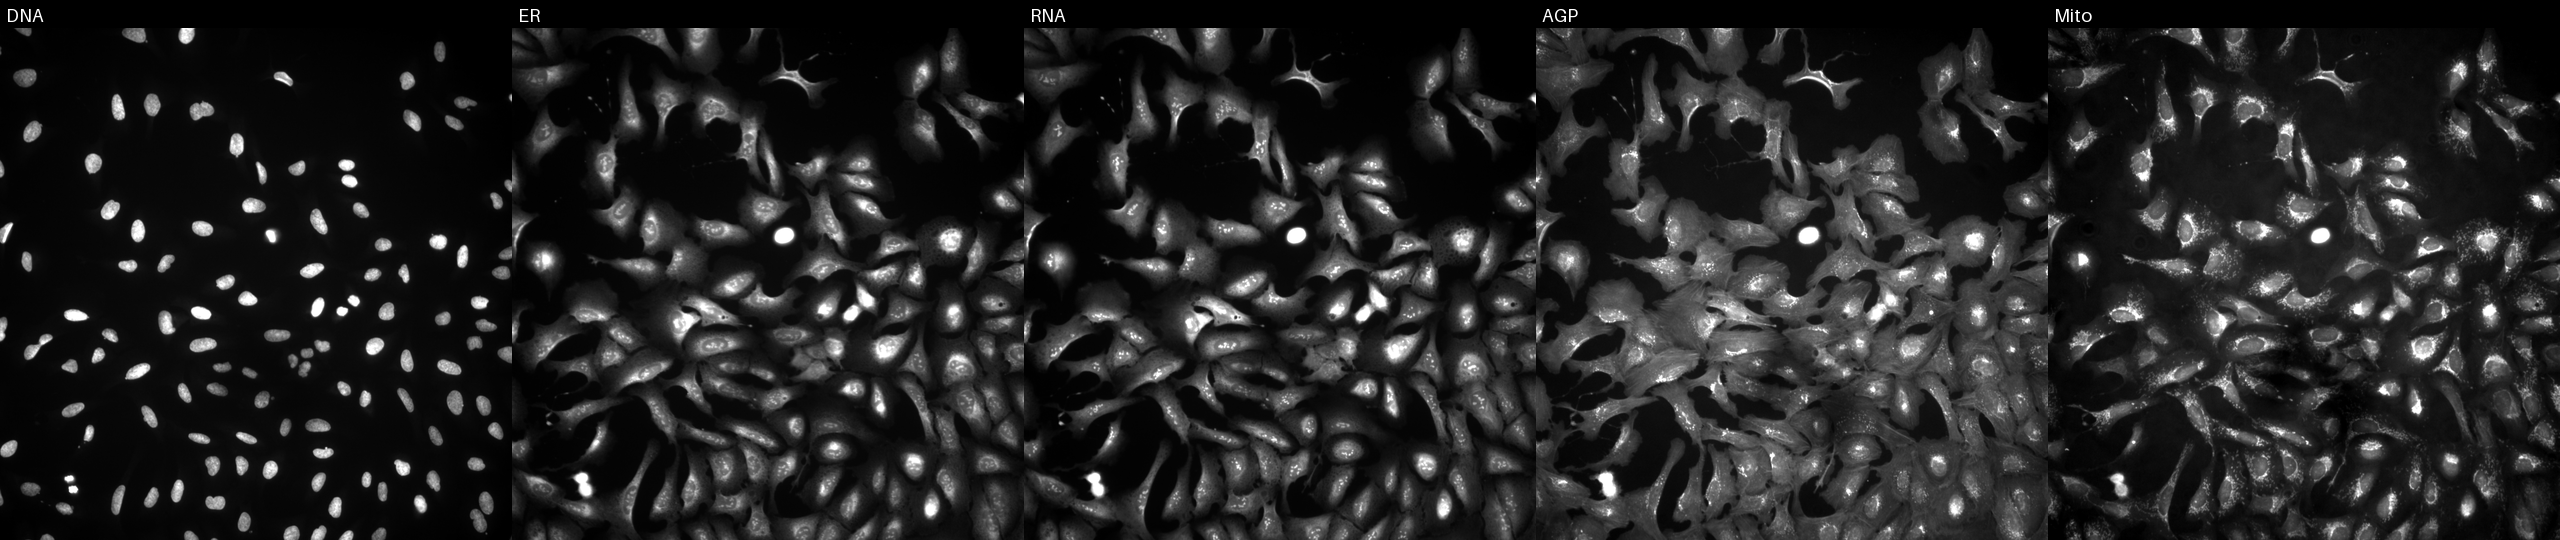
U2OS cells, Cell Painting assay, with FDXACB1 overexpressed (ORF) (JUMP id JCP2022_908705). From left to right: Hoechst 33342, concanavalin A, SYTO 14, phalloidin and WGA, MitoTracker. Each panel is percentile-stretched 16-bit fluorescence.